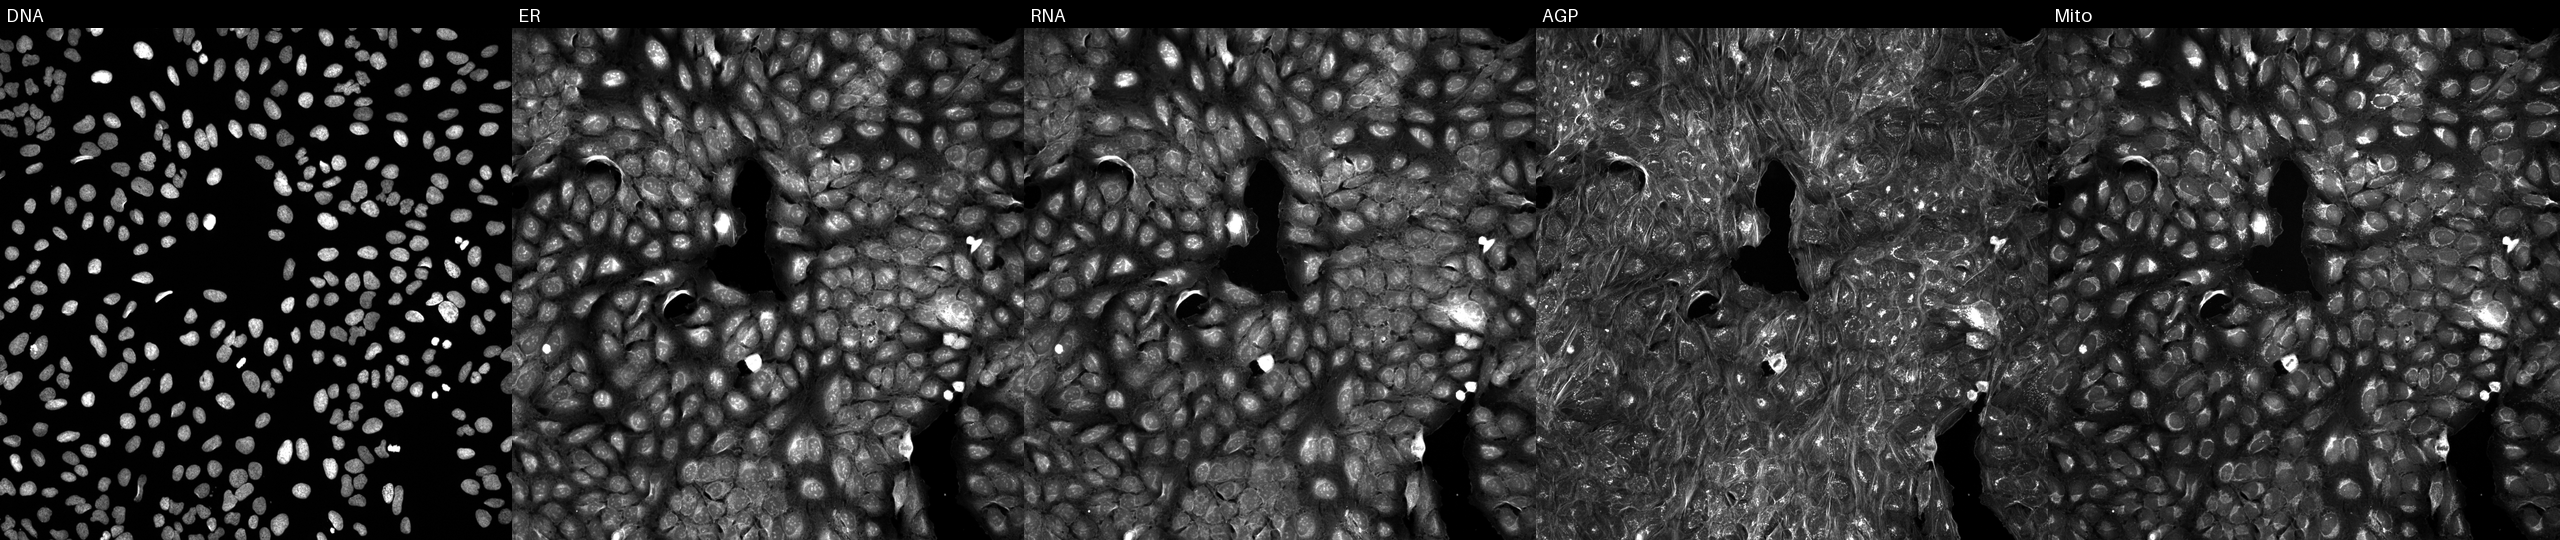
High-content fluorescence microscopy (Cell Painting). Cell line: U2OS. Perturbation: perturbed with a small-molecule compound (InChIKey MJBRKCQHYFVEIE-UHFFFAOYSA-N) (JUMP id JCP2022_054497). The five panels, left to right, show DNA, ER, RNA, AGP, and Mito. Source 5, plate APTJUM106, well K16.